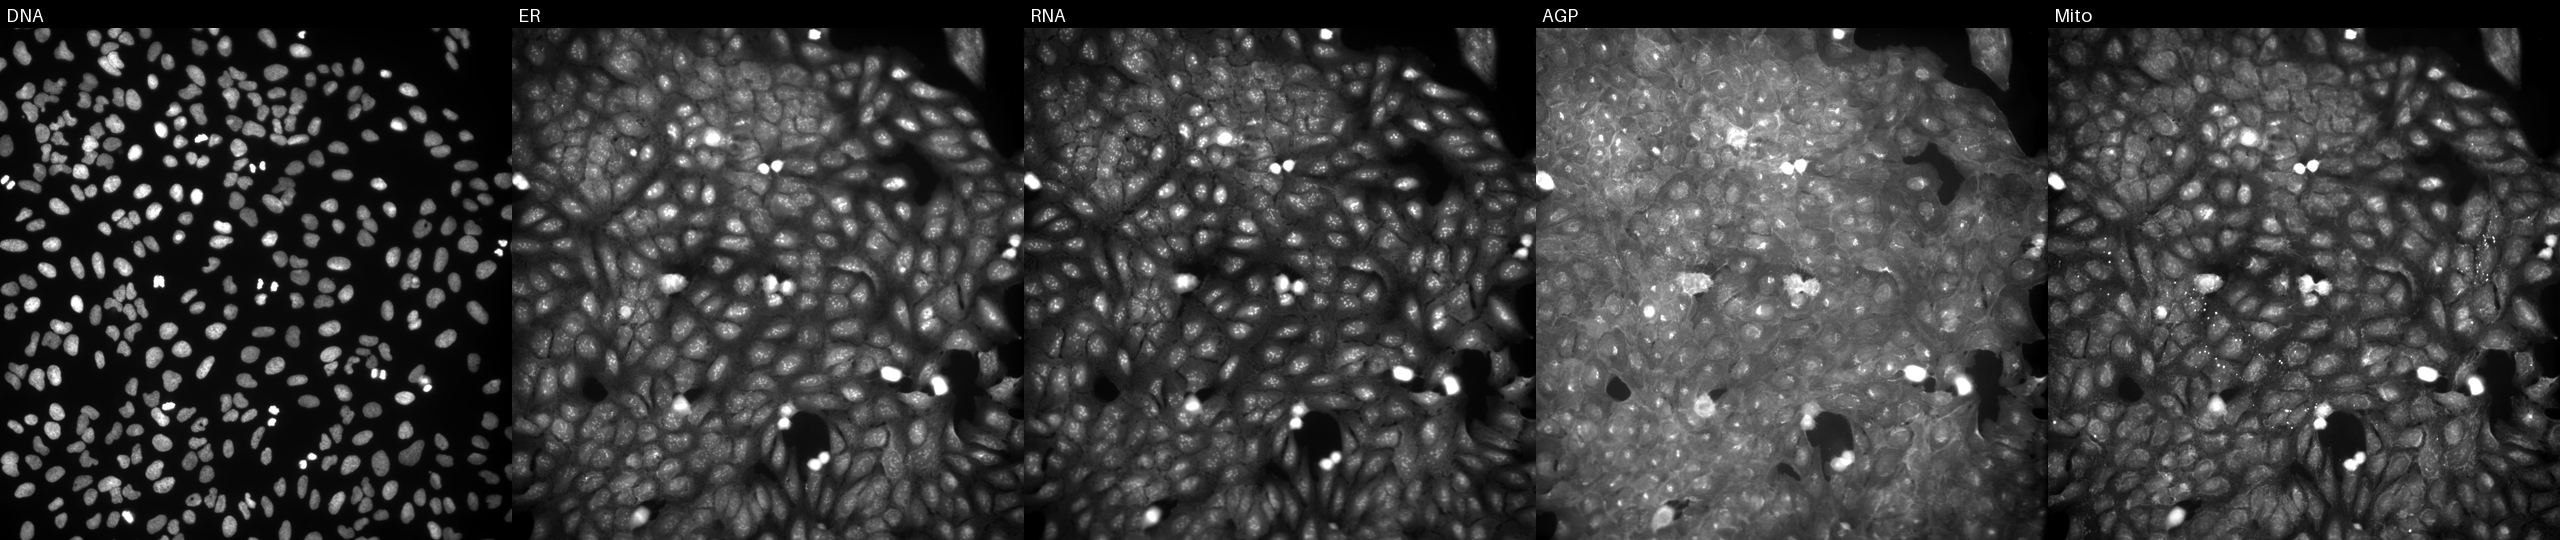
High-content fluorescence microscopy (Cell Painting). Cell line: U2OS. Perturbation: exposed to DMSO alone as a negative control. Channels (left→right): Hoechst 33342, concanavalin A, SYTO 14, phalloidin and WGA, MitoTracker.